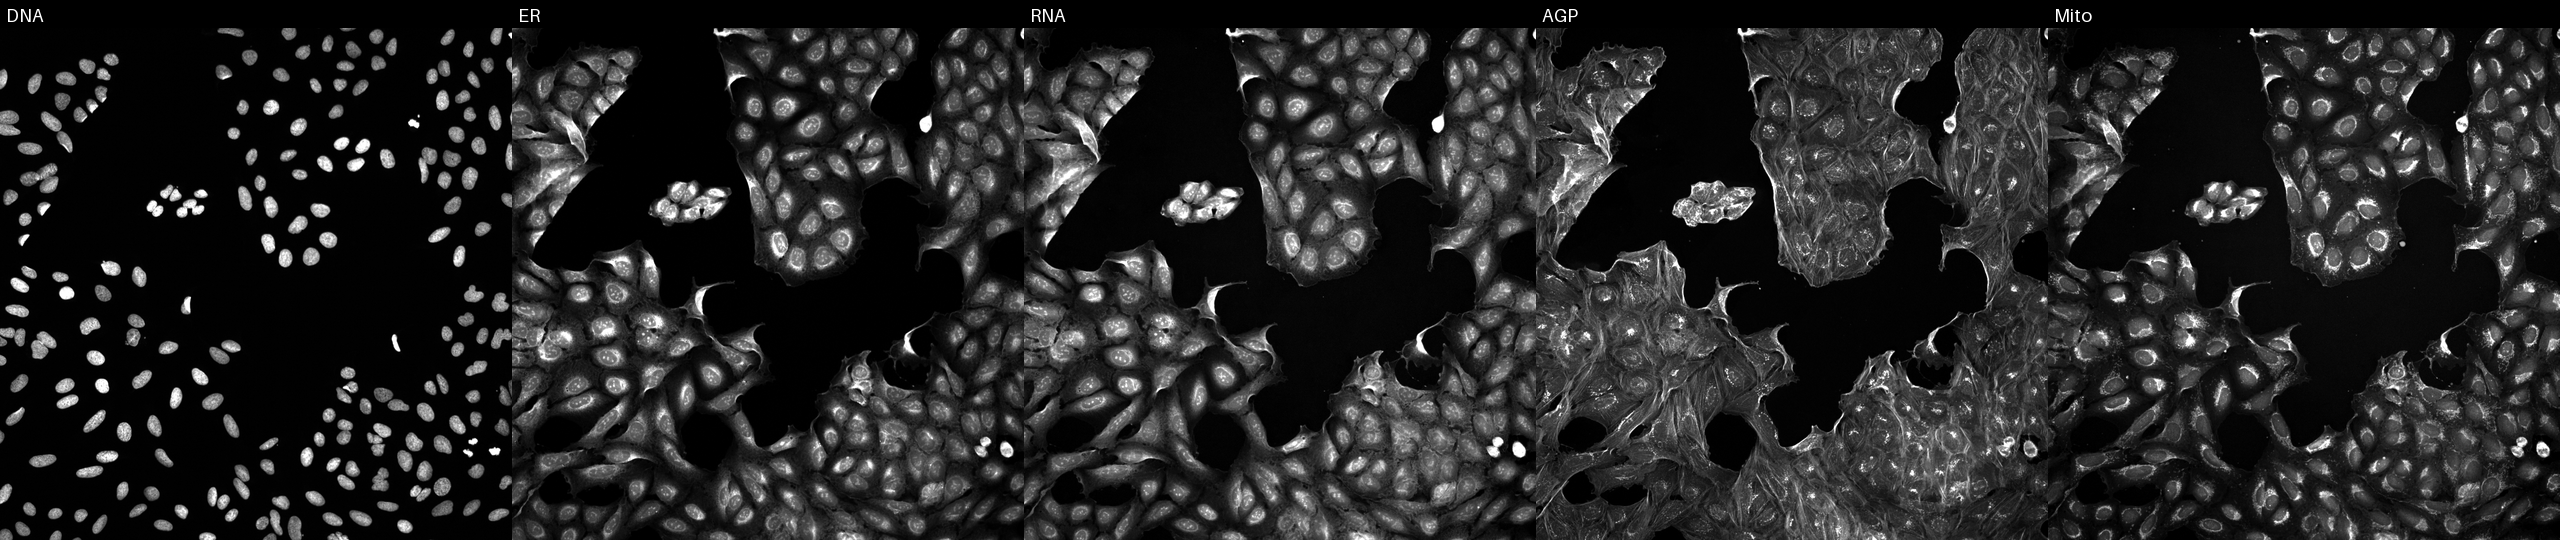
Five-channel Cell Painting image of U2OS cells perturbed with a small-molecule compound (InChIKey LENZDBCJOHFCAS-UHFFFAOYSA-N) [SMILES: NC(CO)(CO)CO] (JUMP id JCP2022_048928). Channels (left→right): DNA, ER, RNA, AGP, and Mito.